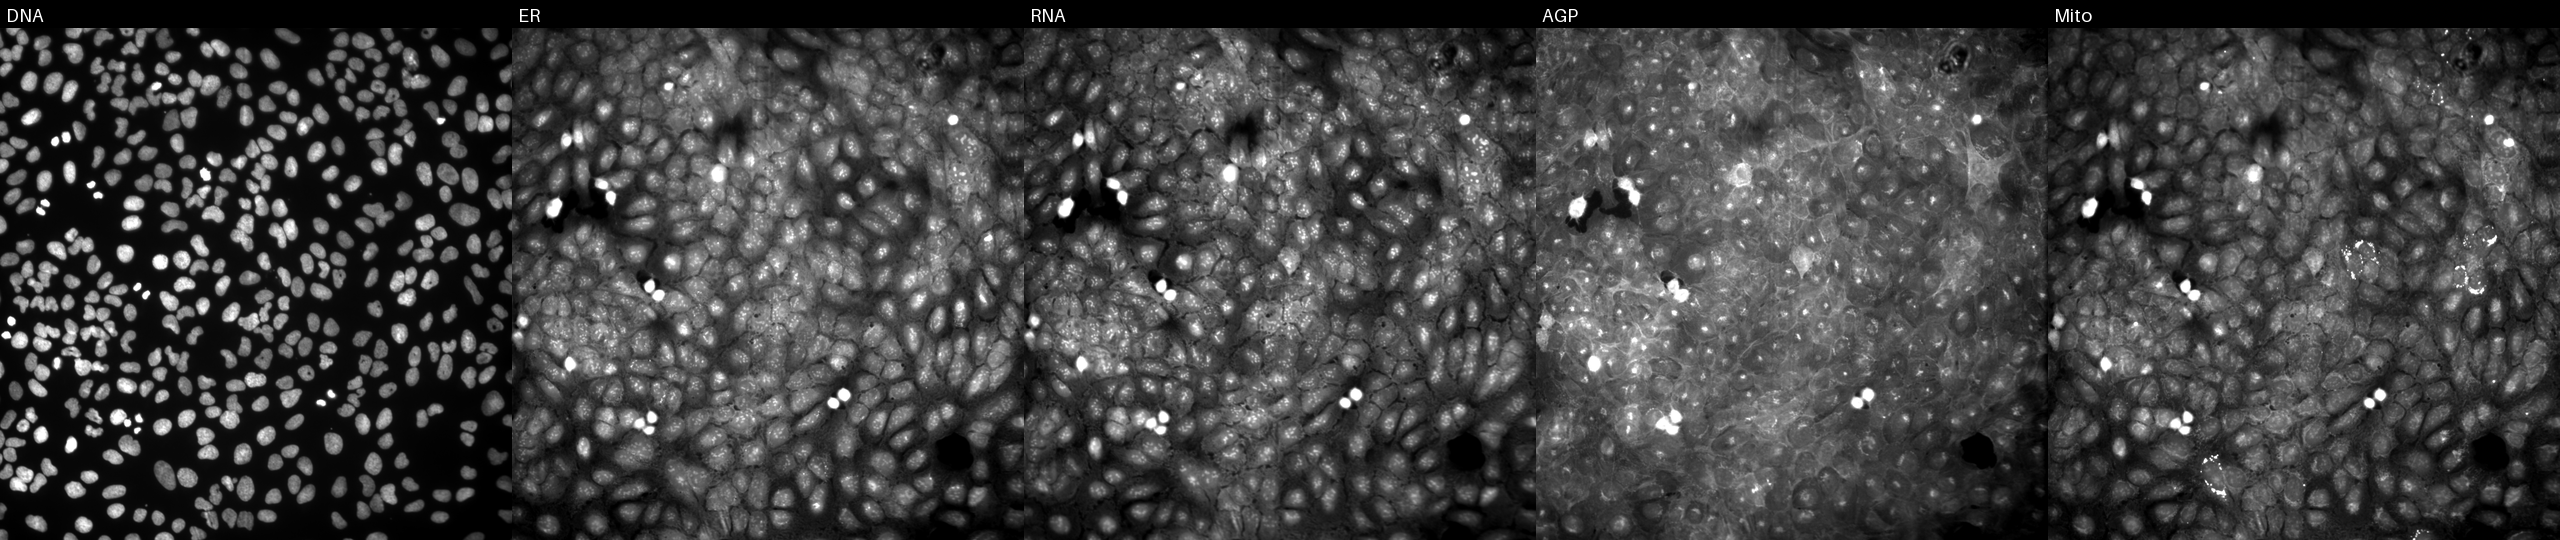
JUMP Cell Painting — COMPOUND plate. U2OS cells perturbed with a small-molecule compound (InChIKey GDTDCOKFSIHHNT-UHFFFAOYSA-N) (JUMP id JCP2022_024799). Channels (left→right): DNA (nuclei); ER (endoplasmic reticulum); RNA (nucleoli and cytoplasmic RNA); AGP (actin cytoskeleton, Golgi, and plasma membrane); Mito (mitochondria).